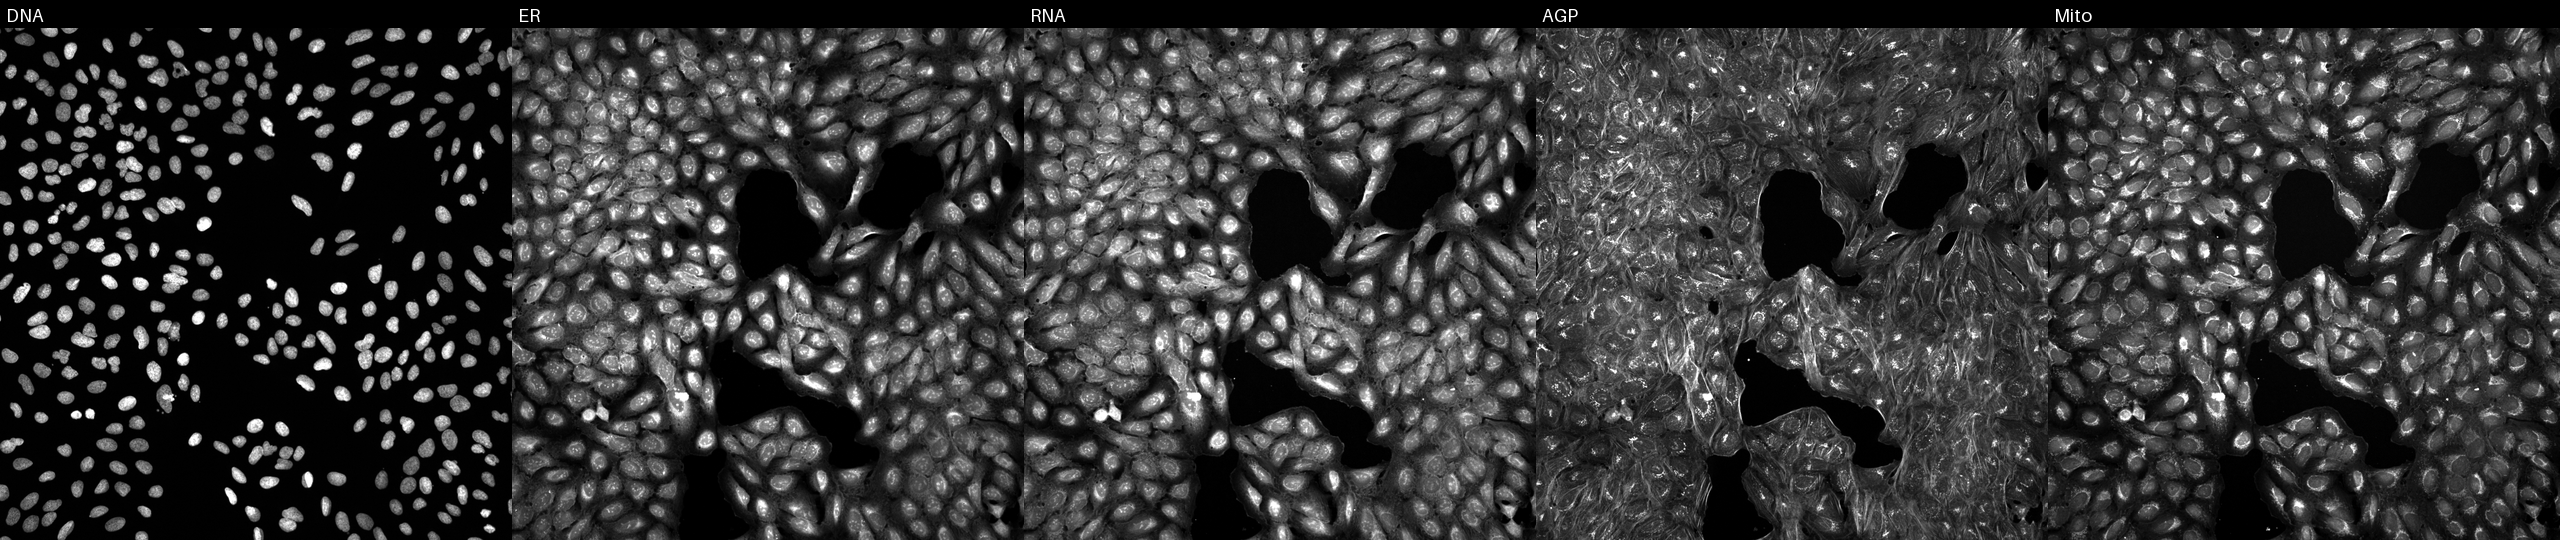
The five panels, left to right, show DNA (nuclei); ER (endoplasmic reticulum); RNA (nucleoli and cytoplasmic RNA); AGP (actin cytoskeleton, Golgi, and plasma membrane); Mito (mitochondria). U2OS osteosarcoma cells exposed to a small-molecule compound (InChIKey UEKCRLHLFXXMLA-UHFFFAOYSA-N) (JUMP id JCP2022_088661). Cell Painting assay, JUMP-CP dataset. Source 5, plate APTJUM106, well E04.